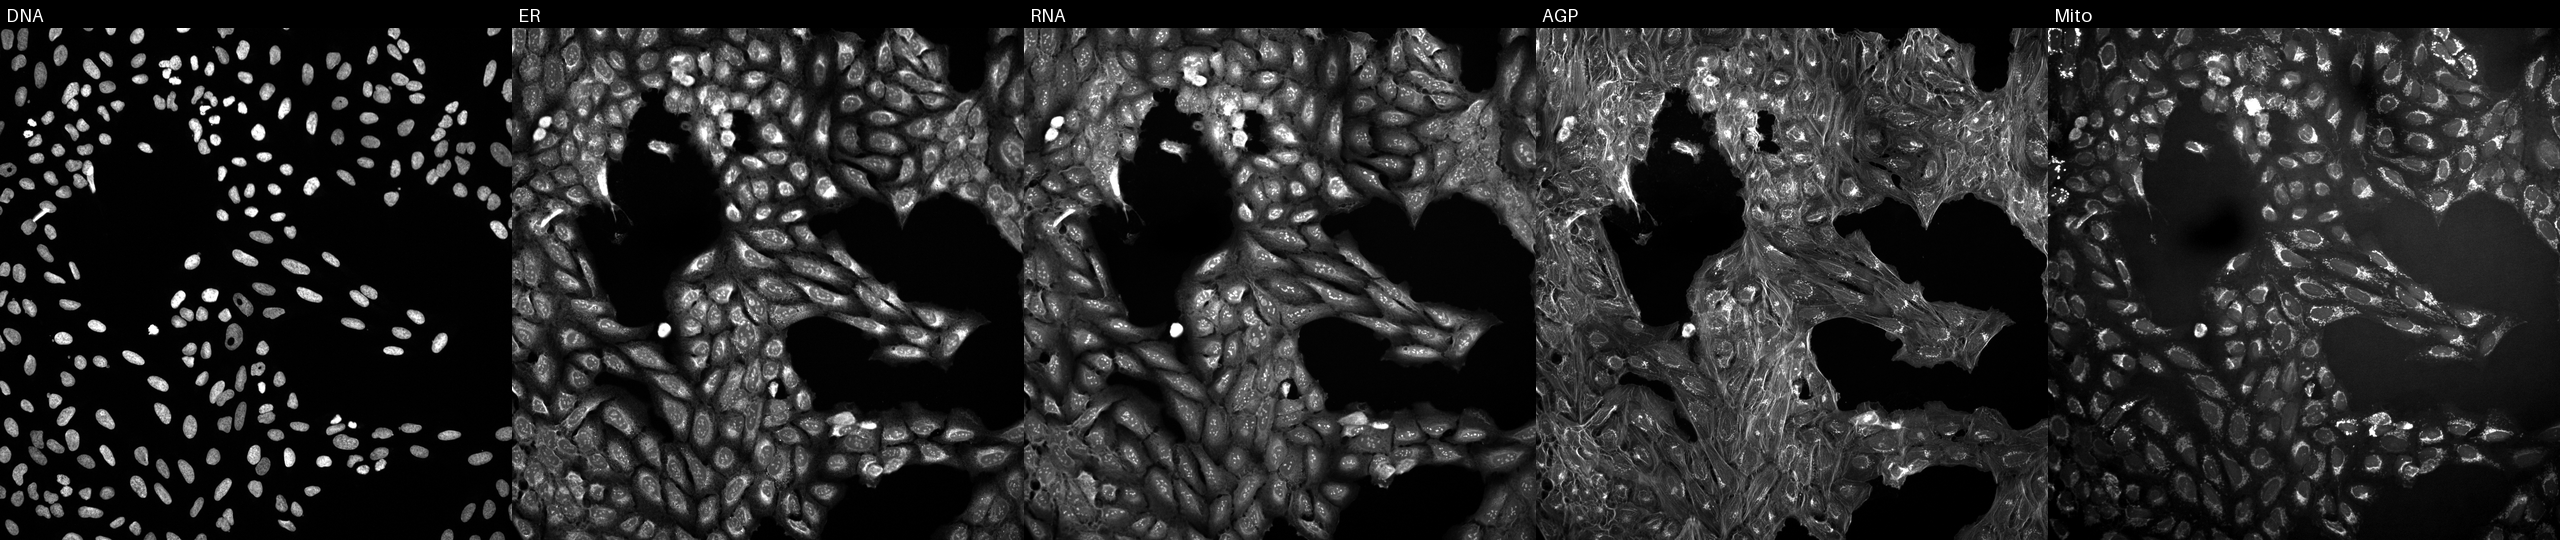
High-content fluorescence microscopy (Cell Painting). Cell line: U2OS. Perturbation: exposed to a small-molecule compound (InChIKey SEJYFIWKVDCMIK-UHFFFAOYSA-N). The five panels, left to right, show DNA, ER, RNA, AGP, and Mito.